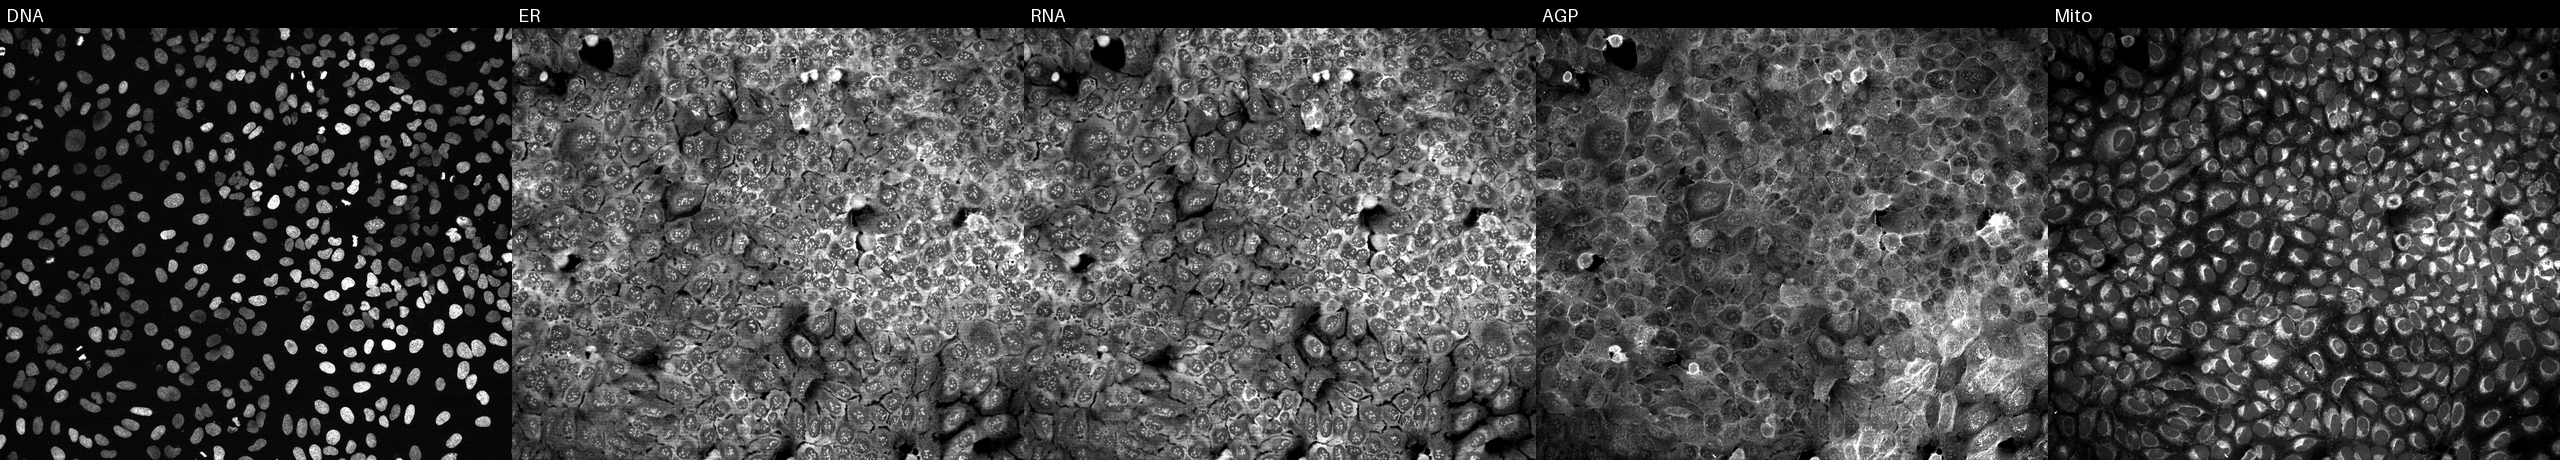
Channels (left→right): Hoechst 33342, concanavalin A, SYTO 14, phalloidin and WGA, MitoTracker. U2OS osteosarcoma cells with ENTPD7 knocked out by CRISPR (JUMP id JCP2022_802127). Cell Painting assay, JUMP-CP dataset.